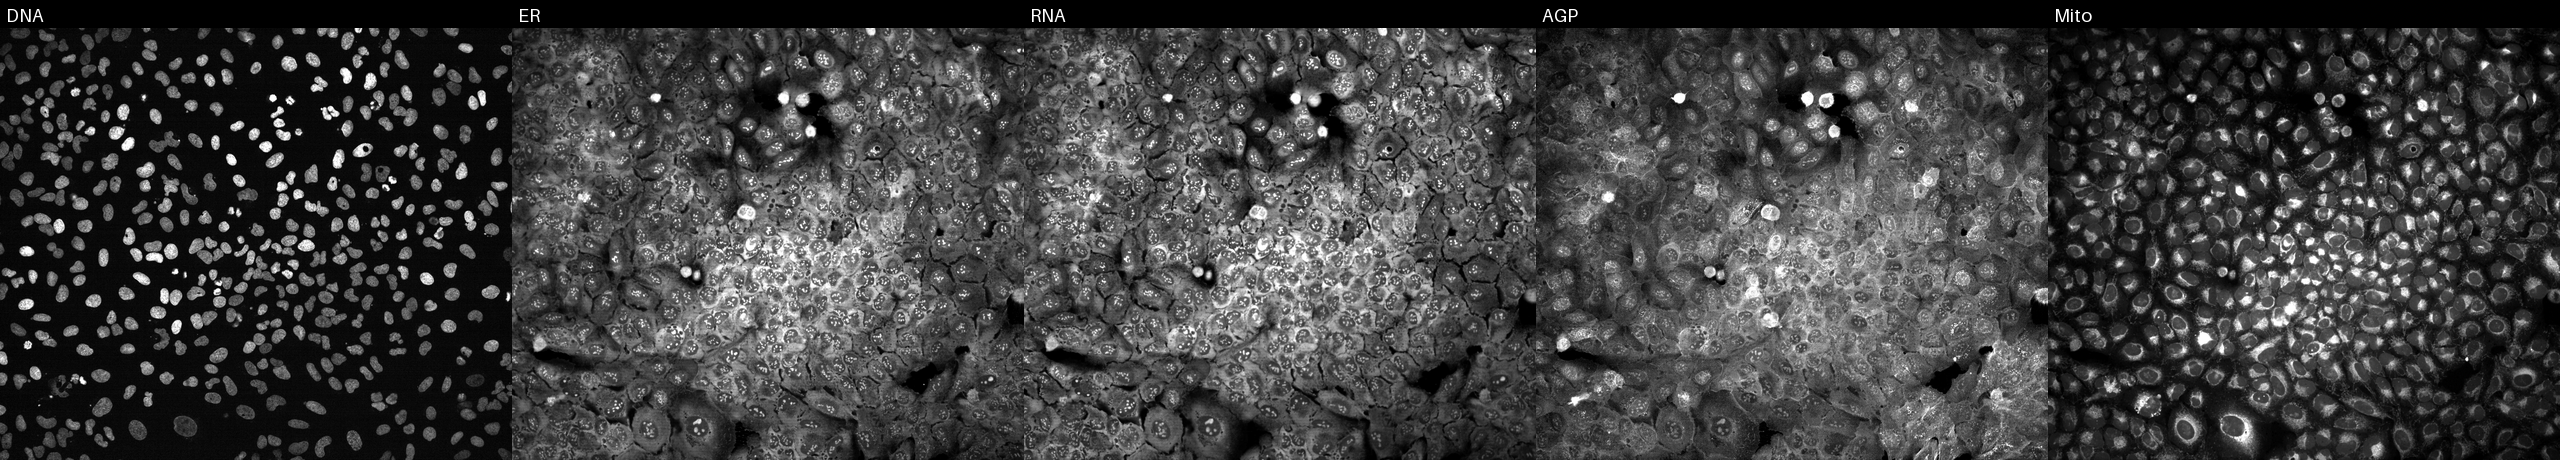
High-content fluorescence microscopy (Cell Painting). Cell line: U2OS. Perturbation: CRISPR-edited to disrupt GSTP1. From left to right: DNA, ER, RNA, AGP, and Mito. Source 13, plate CP-CC9-R4-04, well O20.